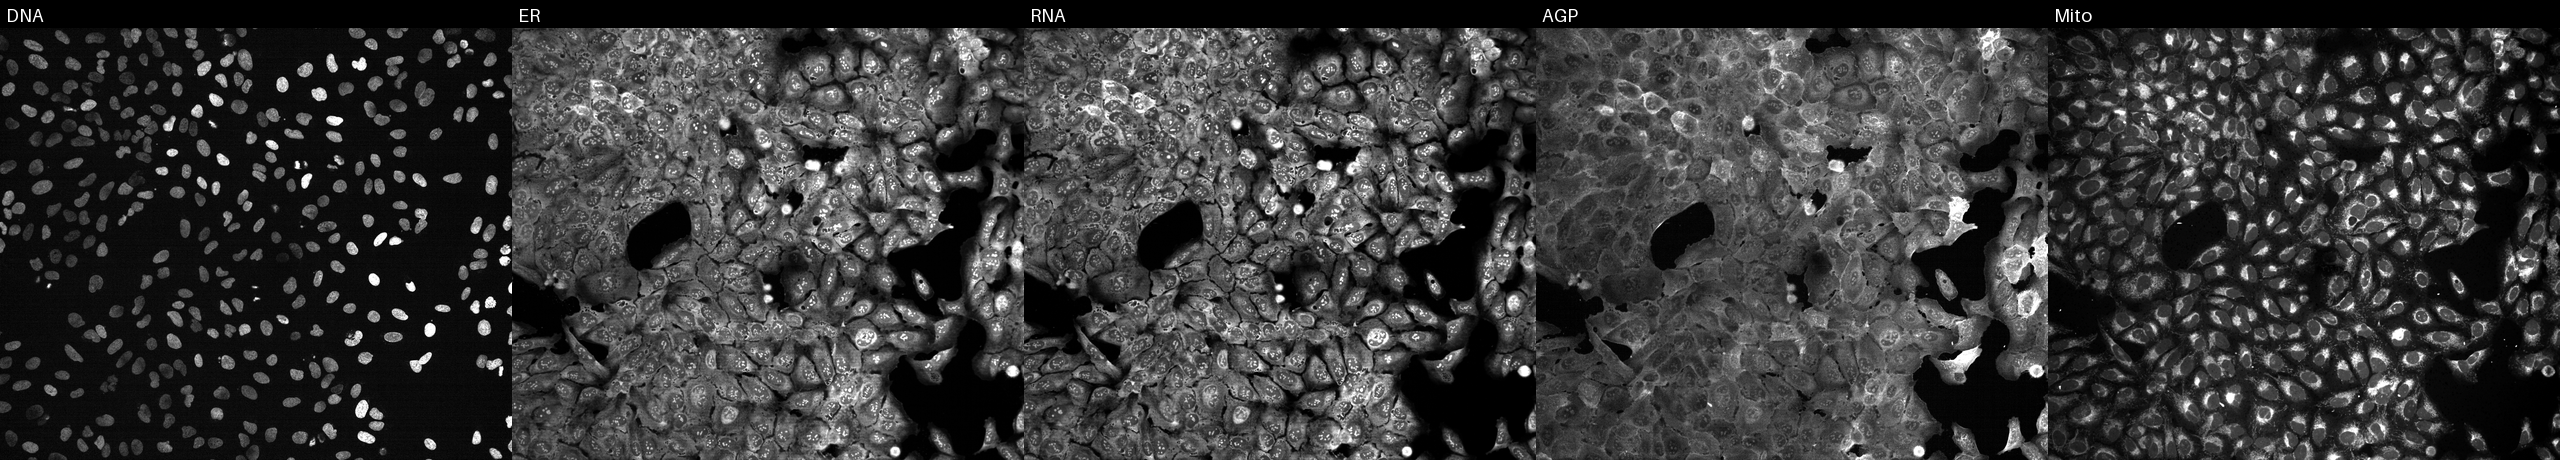
High-content fluorescence microscopy (Cell Painting). Cell line: U2OS. Perturbation: following CRISPR knockout of ACSL4. From left to right: DNA (nuclei); ER (endoplasmic reticulum); RNA (nucleoli and cytoplasmic RNA); AGP (actin cytoskeleton, Golgi, and plasma membrane); Mito (mitochondria).